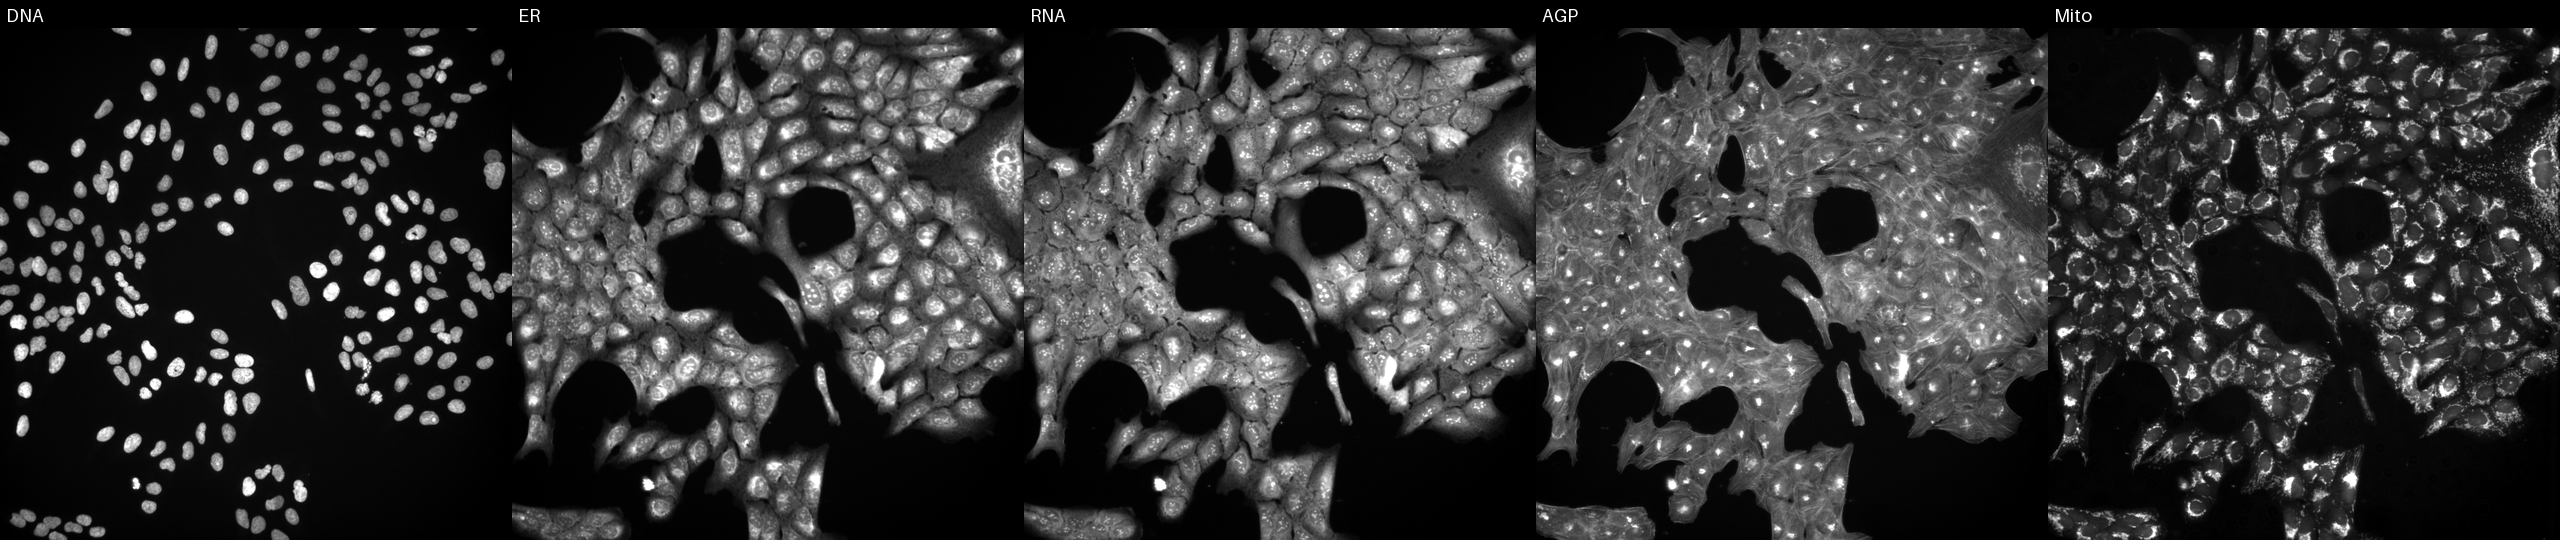
Panels show, left to right, DNA (nuclei); ER (endoplasmic reticulum); RNA (nucleoli and cytoplasmic RNA); AGP (actin cytoskeleton, Golgi, and plasma membrane); Mito (mitochondria). U2OS osteosarcoma cells exposed to a small-molecule compound (InChIKey ADESXOBKNPNEBE-UHFFFAOYSA-N). Cell Painting assay, JUMP-CP dataset.